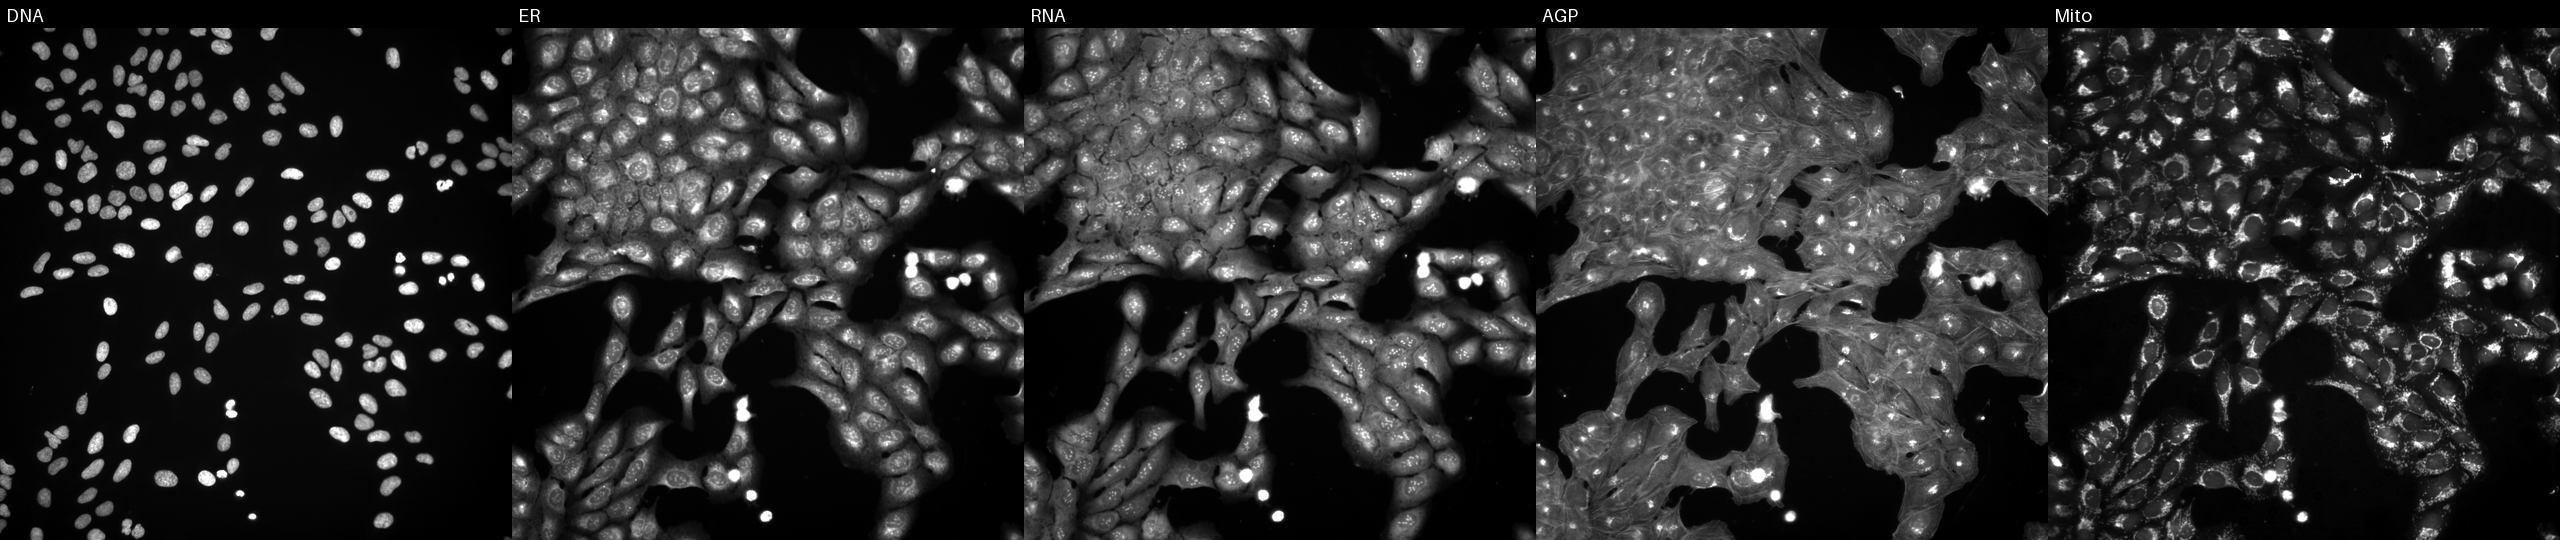
This image strip shows the five Cell Painting channels for a single field of U2OS cells exposed to DMSO alone as a negative control. From left to right: DNA (nuclei); ER (endoplasmic reticulum); RNA (nucleoli and cytoplasmic RNA); AGP (actin cytoskeleton, Golgi, and plasma membrane); Mito (mitochondria). Source 3, plate BR5867b3, well J02.